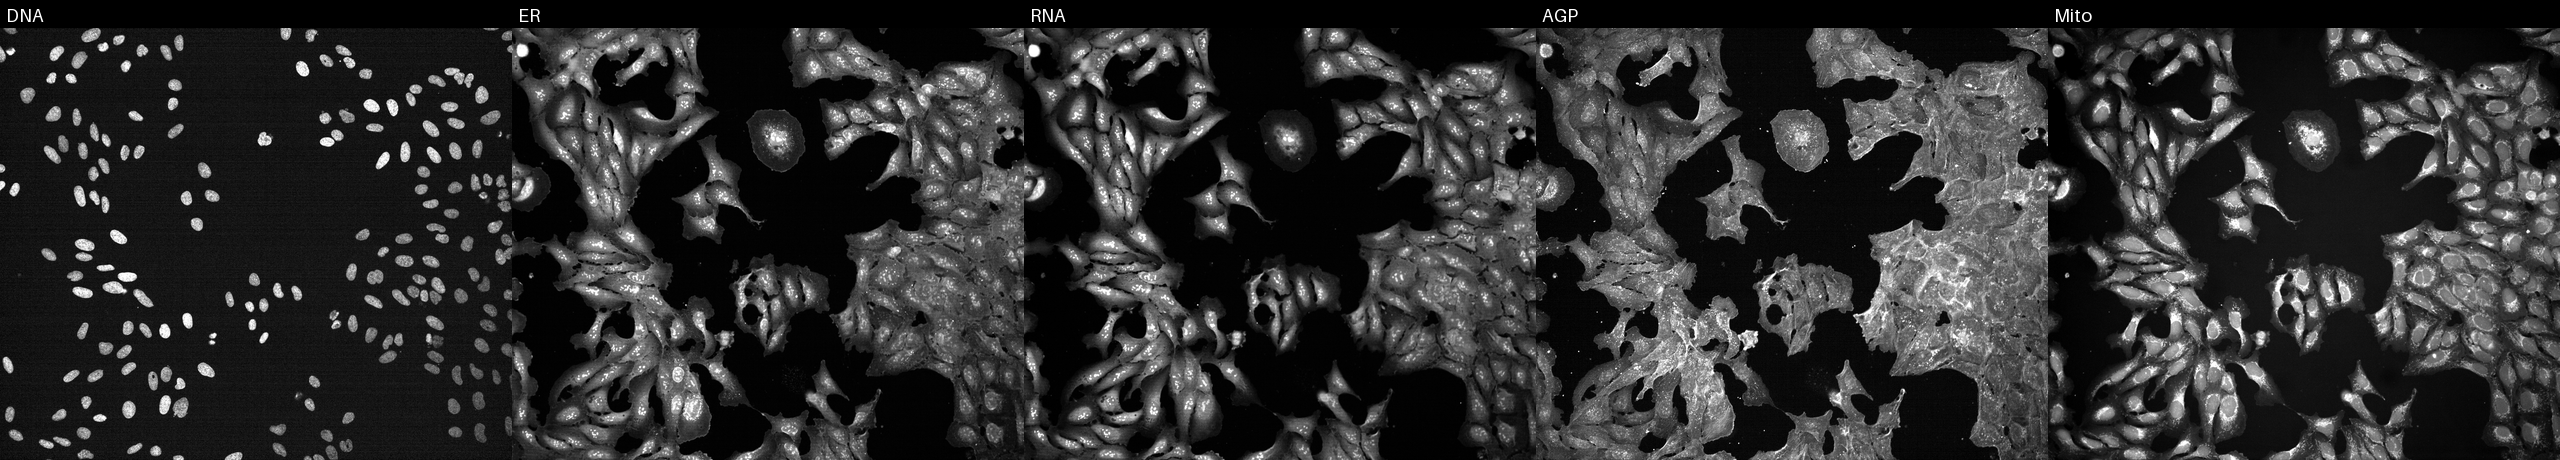
High-content fluorescence microscopy (Cell Painting). Cell line: U2OS. Perturbation: perturbed with a small-molecule compound. The five panels, left to right, show DNA, ER, RNA, AGP, and Mito. Source 7, plate CP2-SC1-25, well I23.